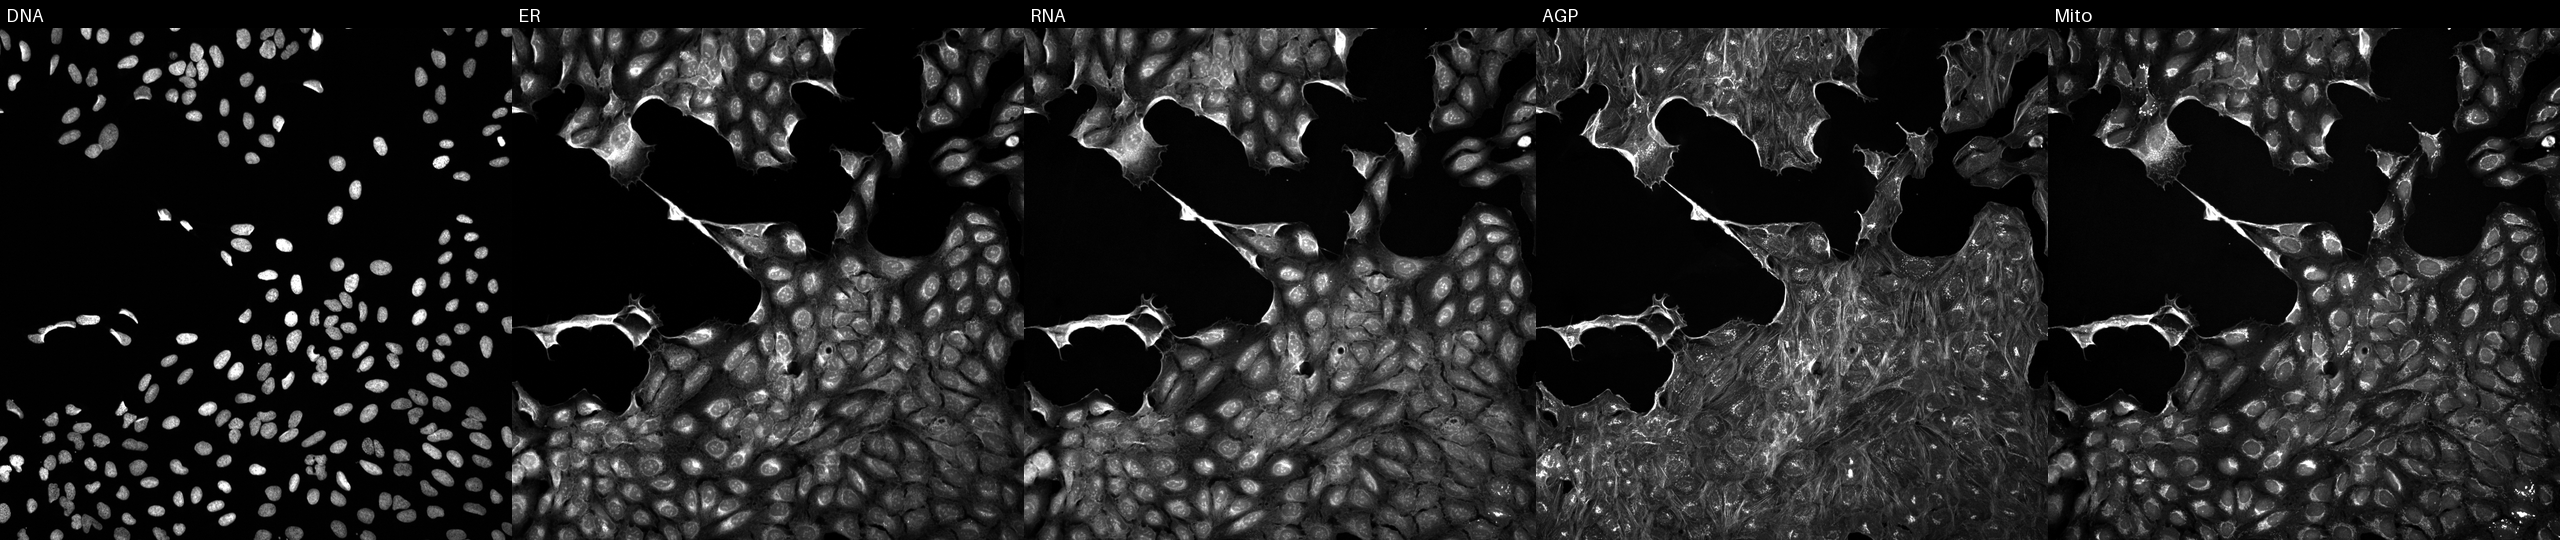
Five-channel Cell Painting image of U2OS cells exposed to DMSO alone as a negative control. From left to right: DNA (nuclei); ER (endoplasmic reticulum); RNA (nucleoli and cytoplasmic RNA); AGP (actin cytoskeleton, Golgi, and plasma membrane); Mito (mitochondria). Source 5, plate ACPJUM012, well I15.